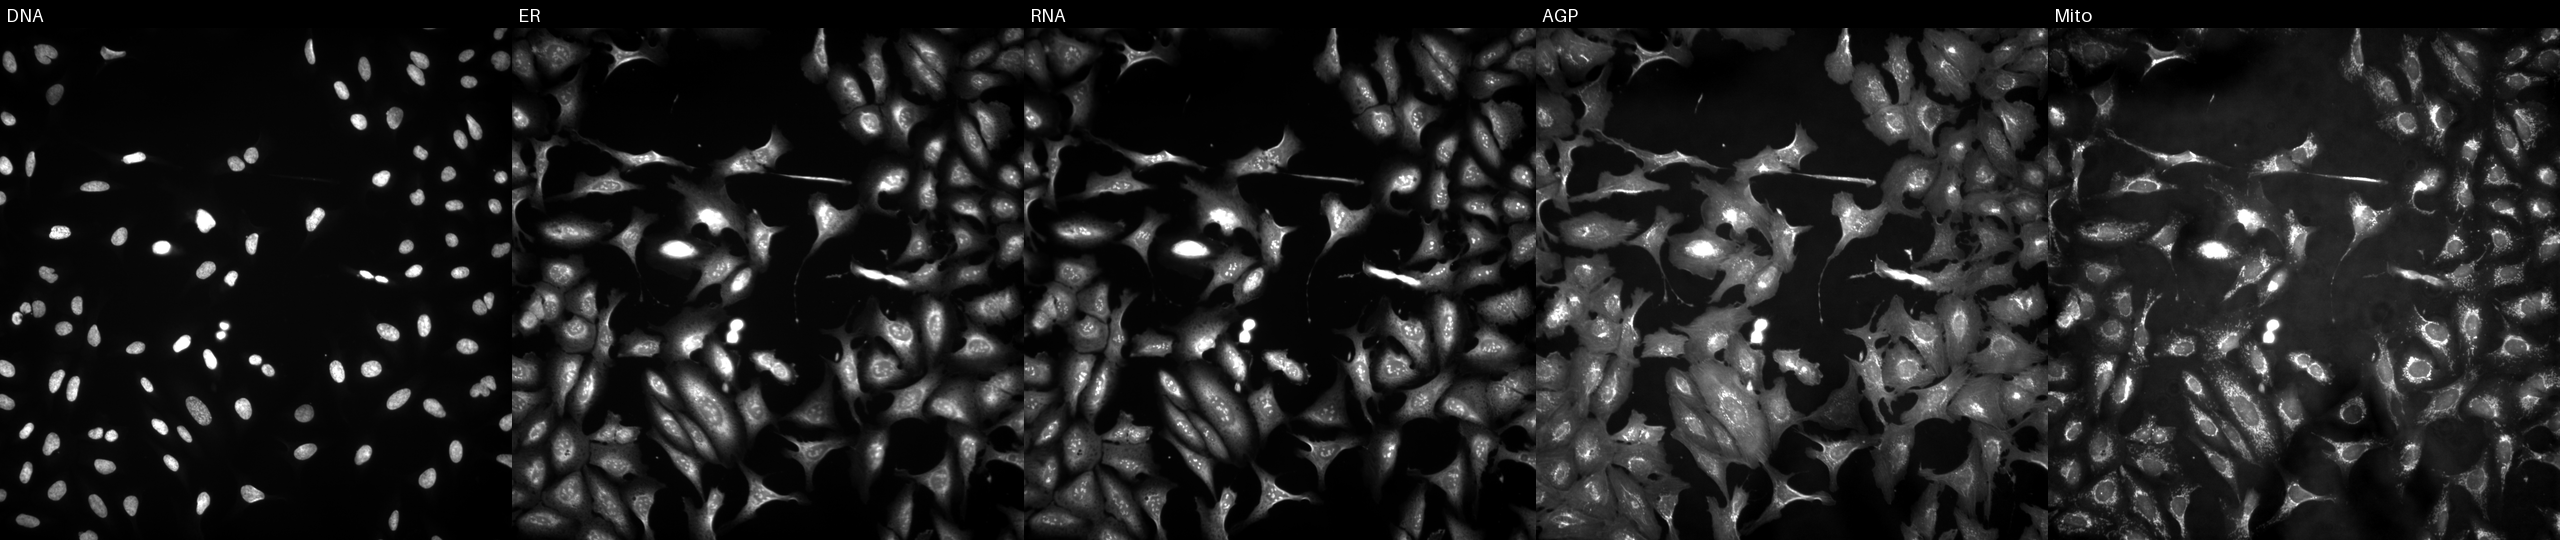
JUMP Cell Painting — ORF plate. U2OS cells expressing BFP (ORF negative control). The five panels, left to right, show DNA (nuclei); ER (endoplasmic reticulum); RNA (nucleoli and cytoplasmic RNA); AGP (actin cytoskeleton, Golgi, and plasma membrane); Mito (mitochondria). Source 4, plate BR00121543, well M16.